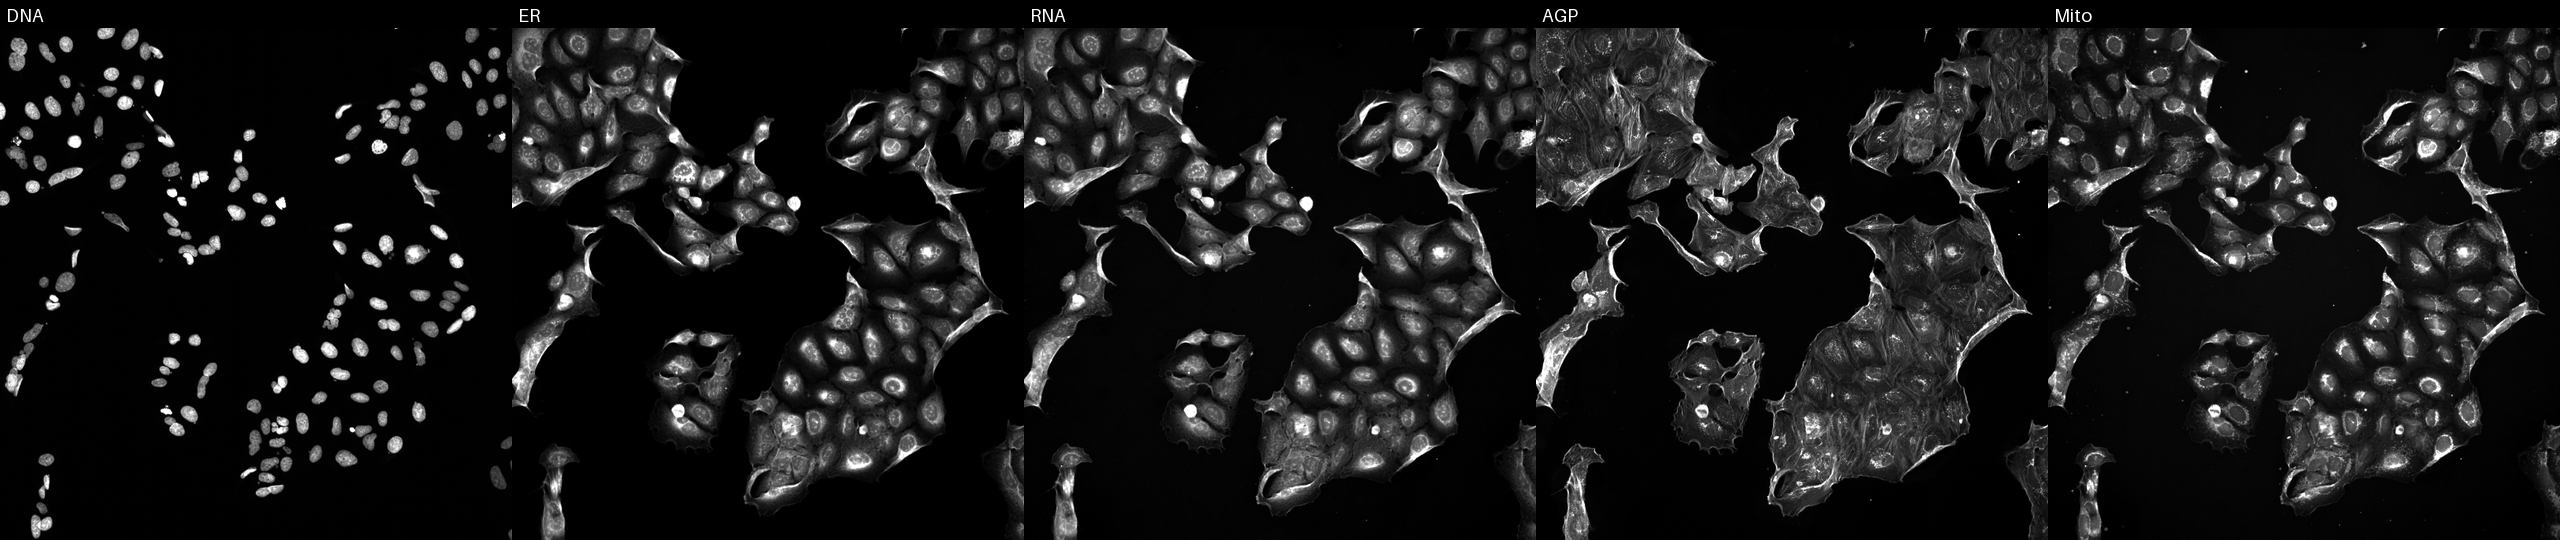
Five-channel Cell Painting image of U2OS cells perturbed with a small-molecule compound. Panels show, left to right, DNA, ER, RNA, AGP, and Mito.